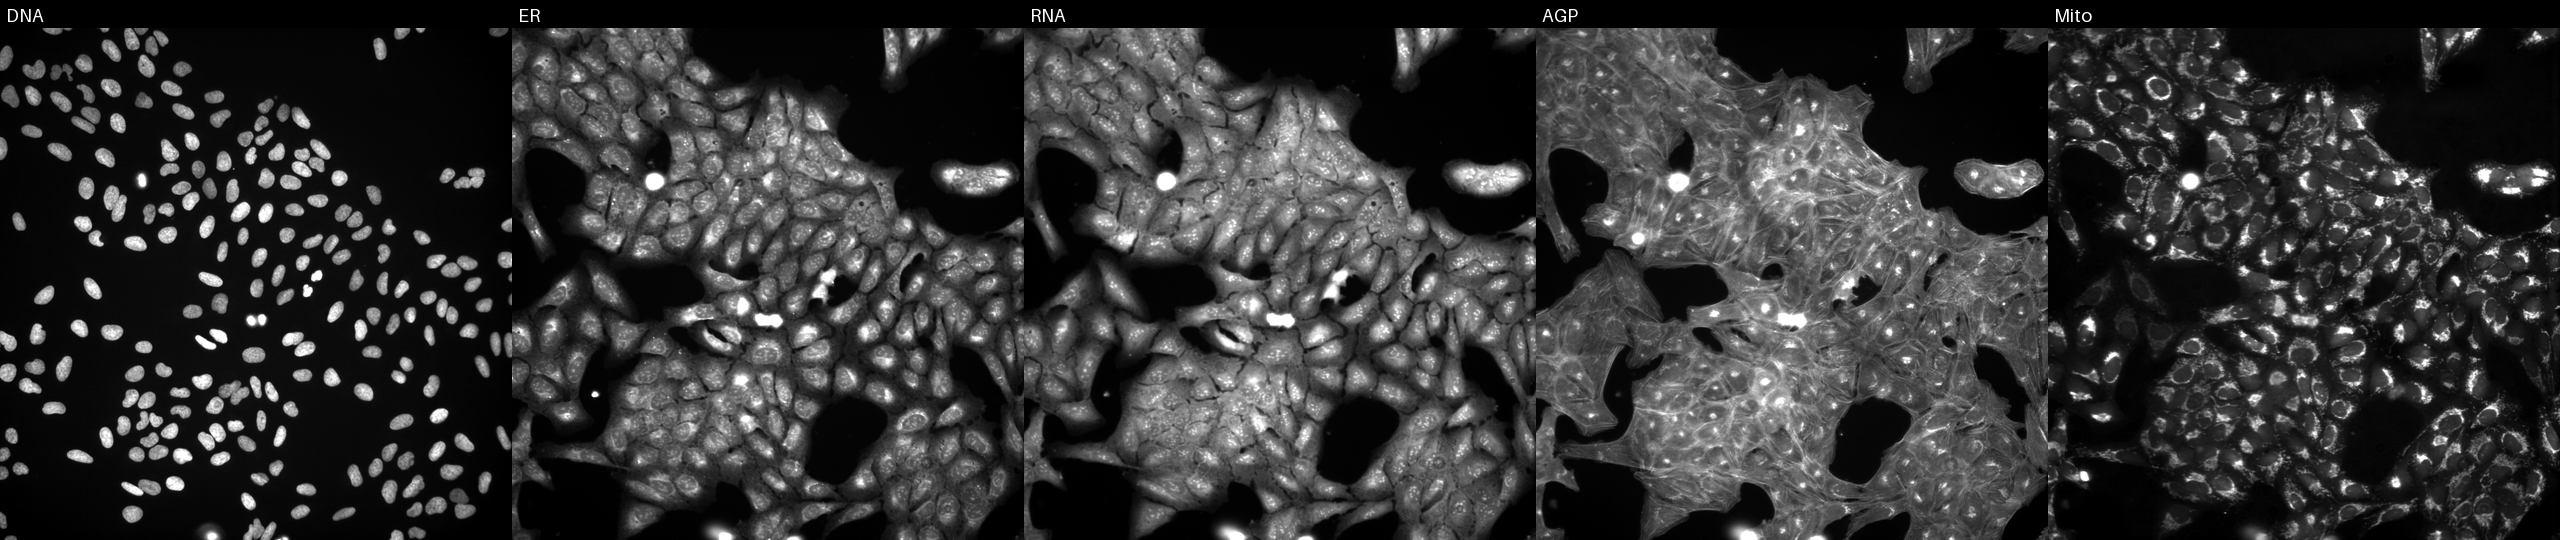
This image strip shows the five Cell Painting channels for a single field of U2OS cells exposed to a small-molecule compound [SMILES: COc1cccc(-c2cc(=O)c3ccccc3o2)c1N]. The five panels, left to right, show DNA, ER, RNA, AGP, and Mito.